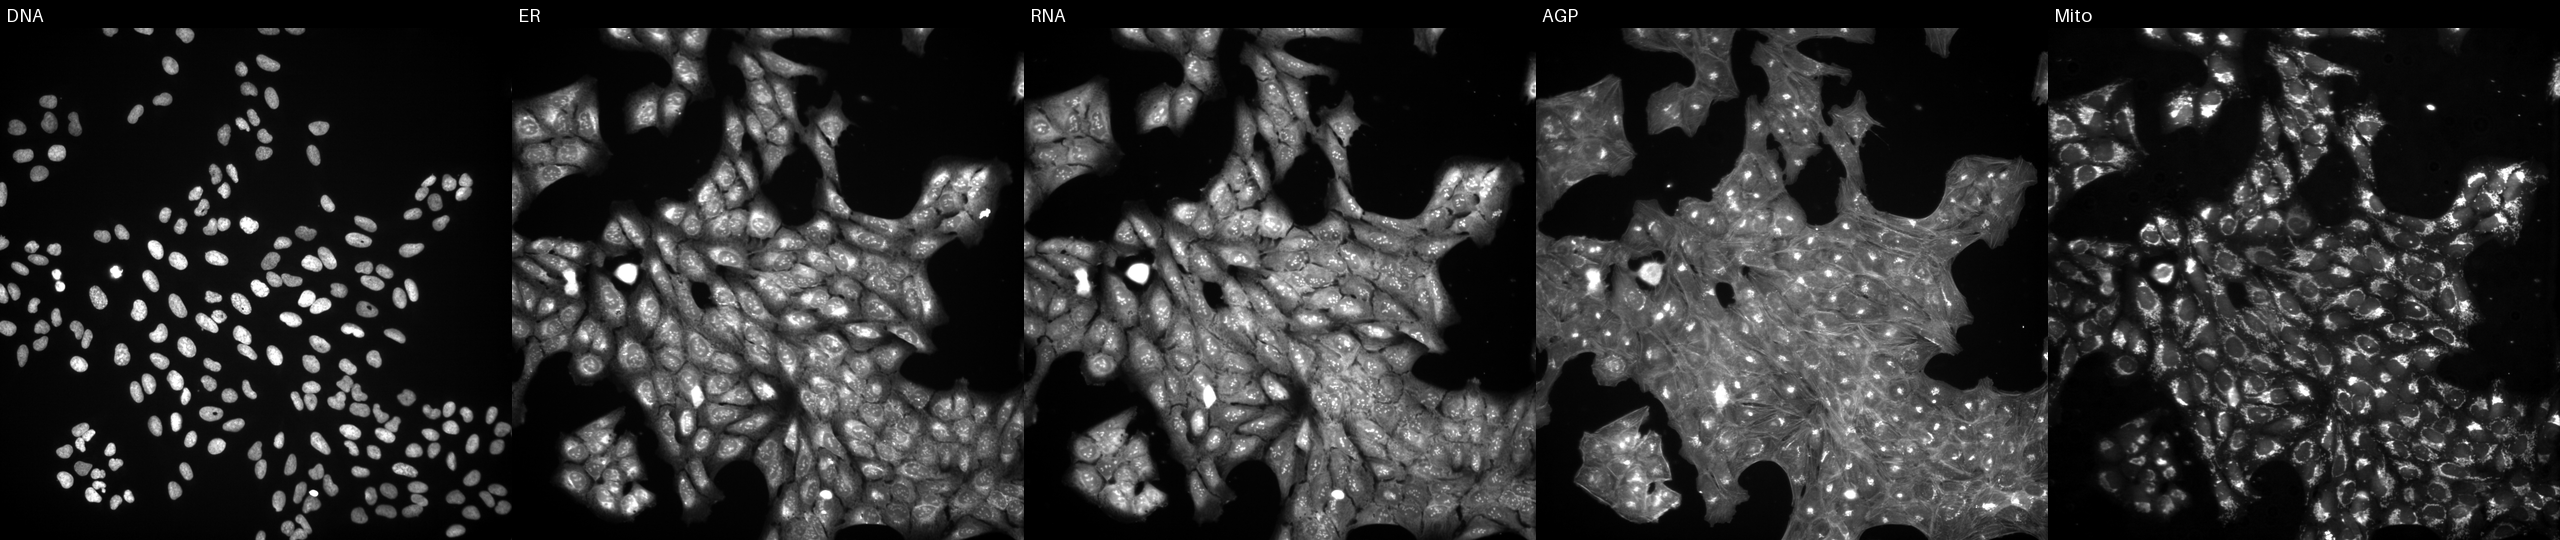
From left to right: DNA, ER, RNA, AGP, and Mito. U2OS osteosarcoma cells exposed to a small-molecule compound [SMILES: OCc1ccc(CO)o1]. Cell Painting assay, JUMP-CP dataset.